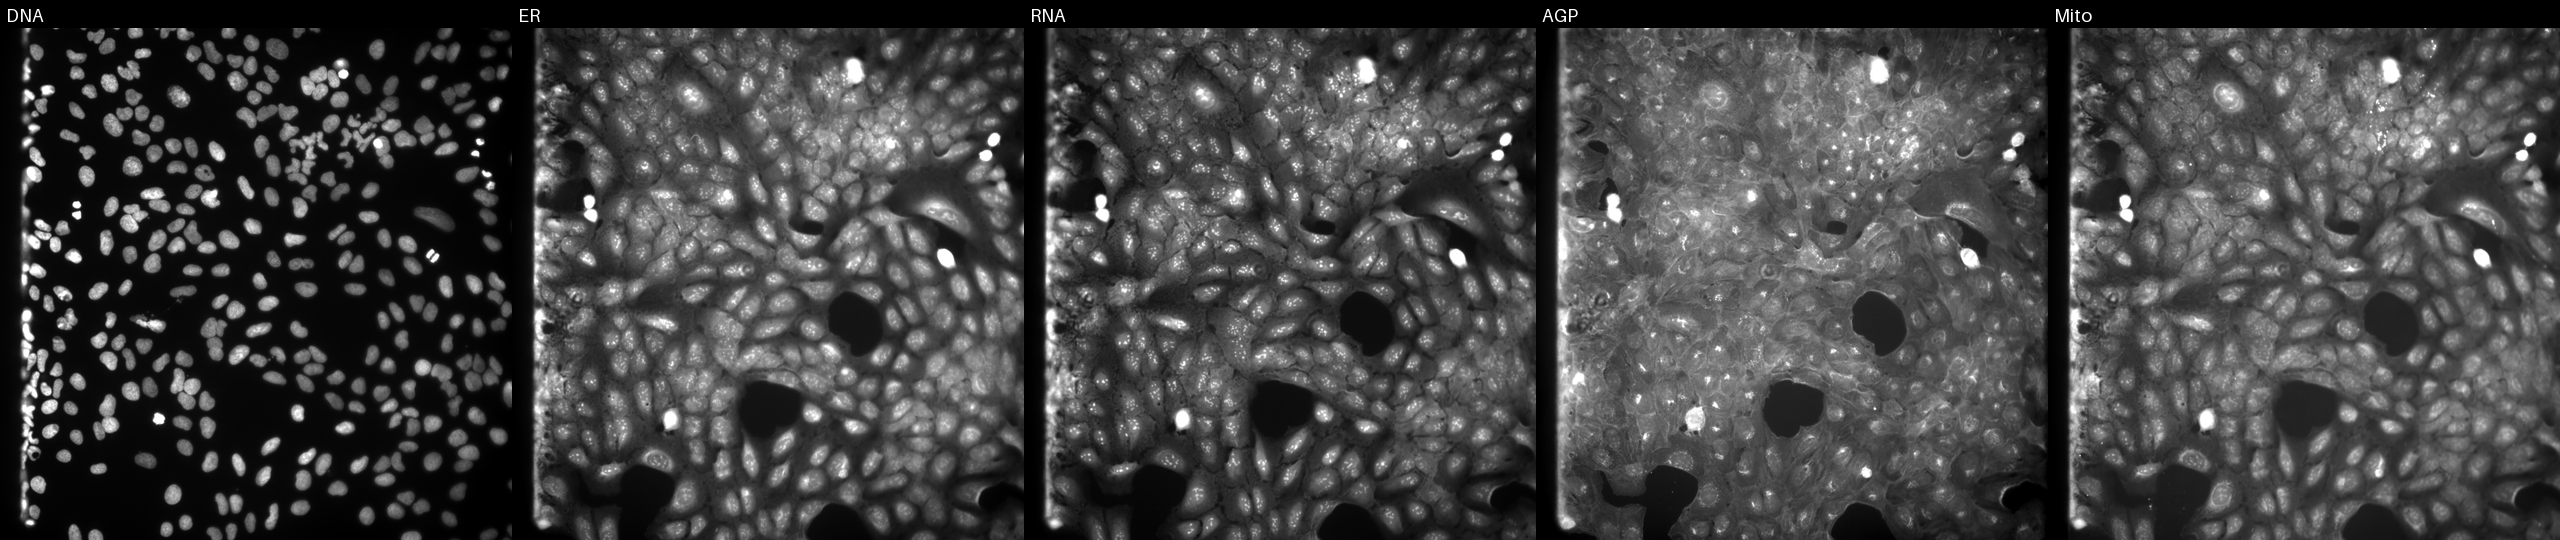
High-content fluorescence microscopy (Cell Painting). Cell line: U2OS. Perturbation: treated with a small-molecule compound (InChIKey YZXUALRIOJRHRR-UHFFFAOYSA-N) [SMILES: O=C(O)c1ccc(S(=O)(=O)c2ccc3c(c2)C(=O)N(c2ccc(O)cc2)C3=O)cc1] (JUMP id JCP2022_111956). The five panels, left to right, show DNA, ER, RNA, AGP, and Mito.